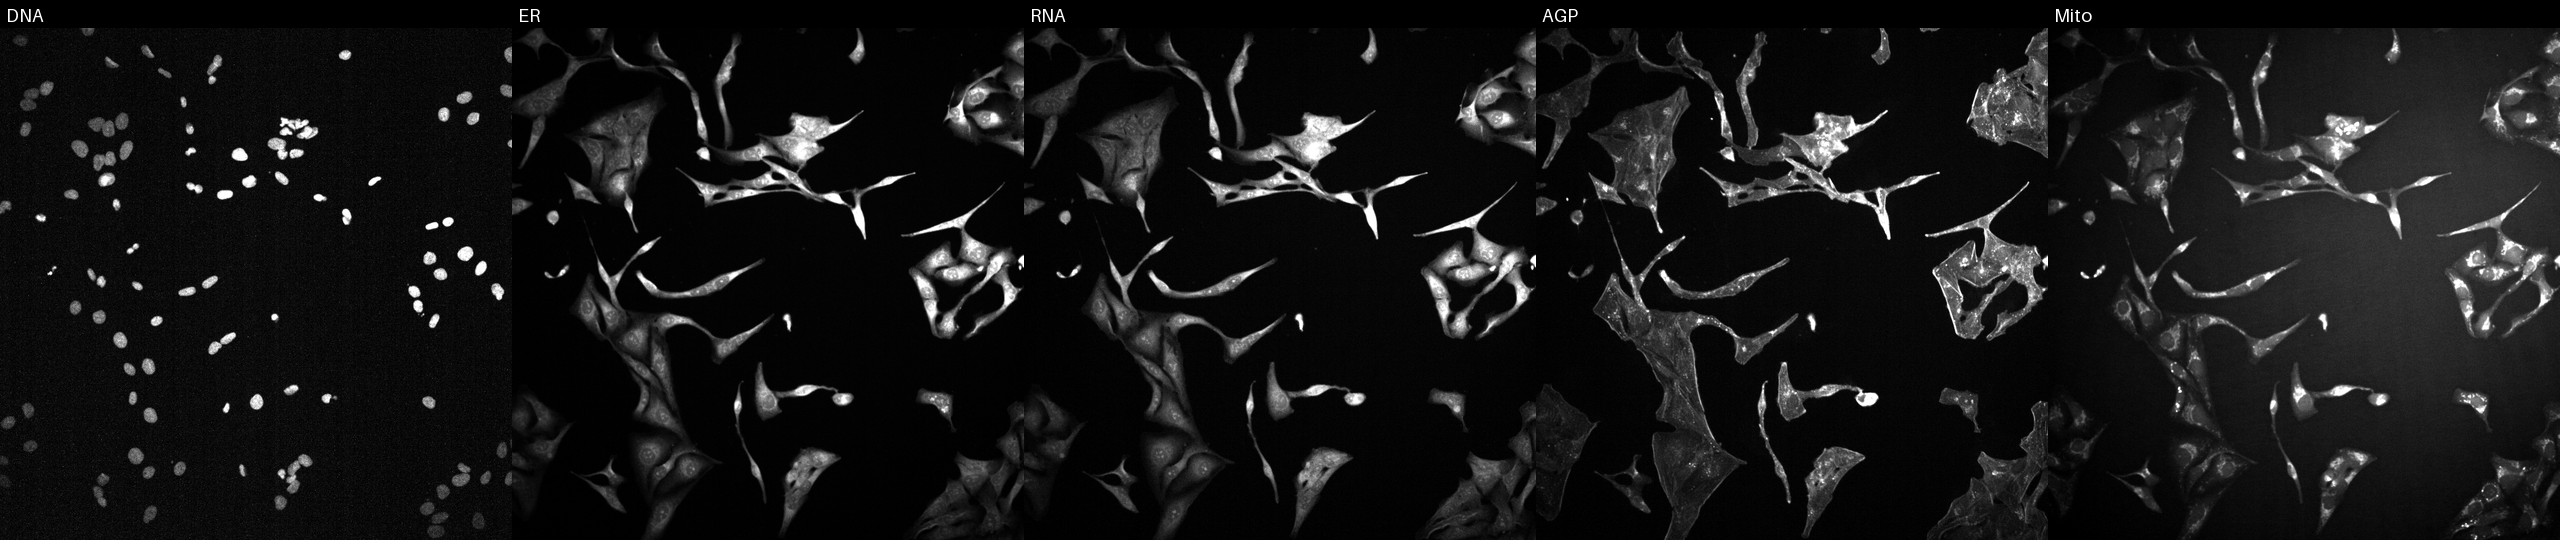
JUMP Cell Painting — TARGET2 plate. U2OS cells perturbed with a small-molecule compound (InChIKey RYMZZMVNJRMUDD-UHFFFAOYSA-N). Panels show, left to right, DNA, ER, RNA, AGP, and Mito. Source 2, plate 1053599503, well N02.